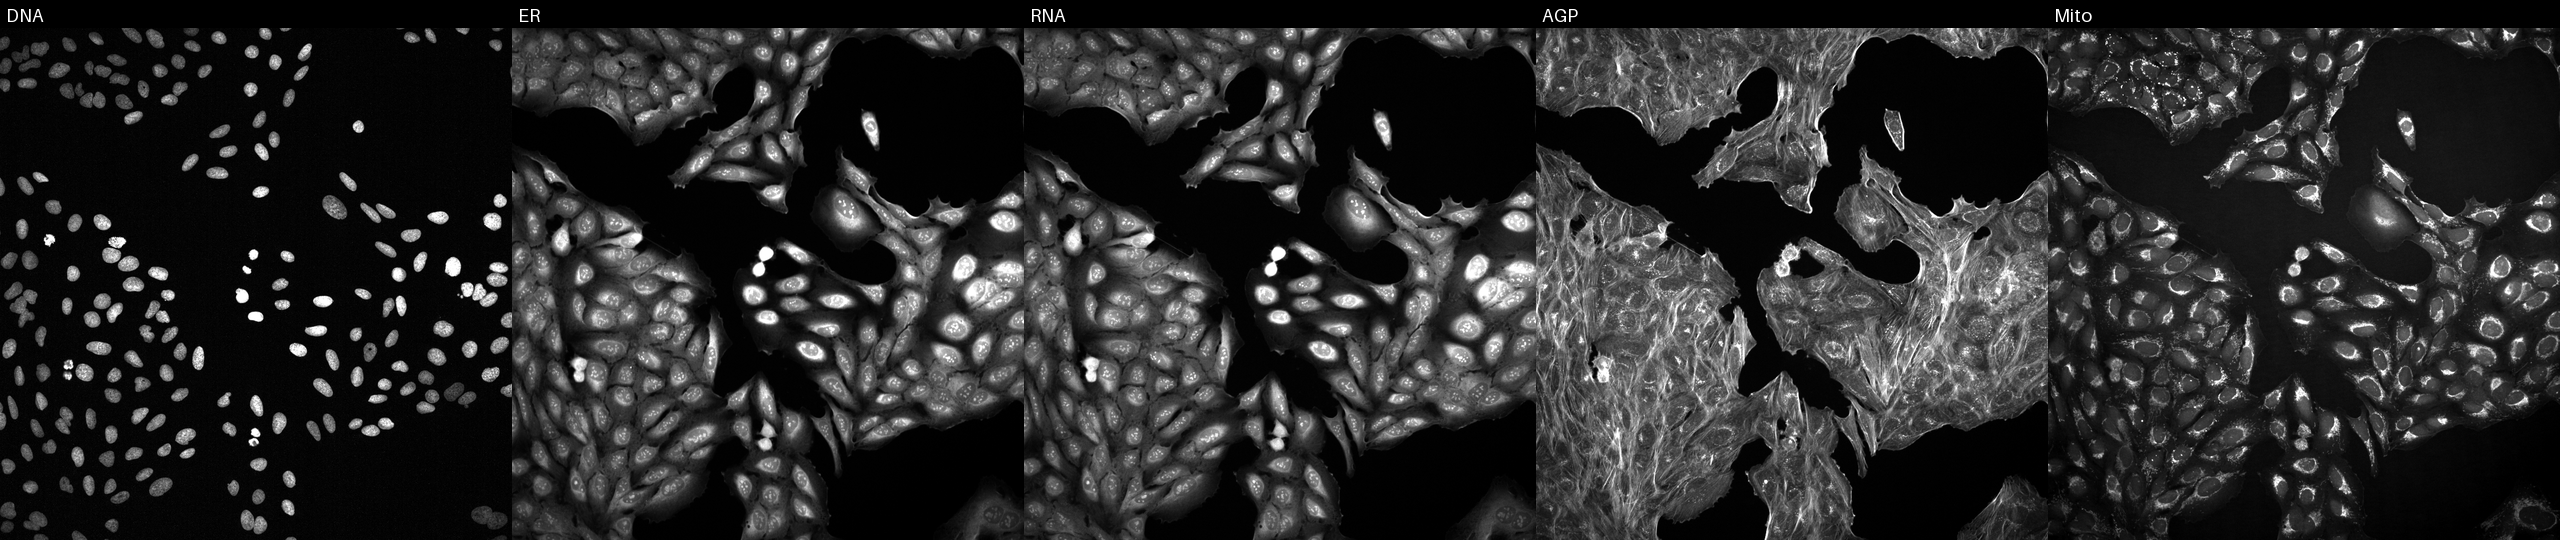
U2OS cells, Cell Painting assay, treated with a small-molecule compound (InChIKey SRKGVOUOXSXNFL-UHFFFAOYSA-N) (JUMP id JCP2022_085146). Panels show, left to right, DNA, ER, RNA, AGP, and Mito. Each panel is percentile-stretched 16-bit fluorescence.